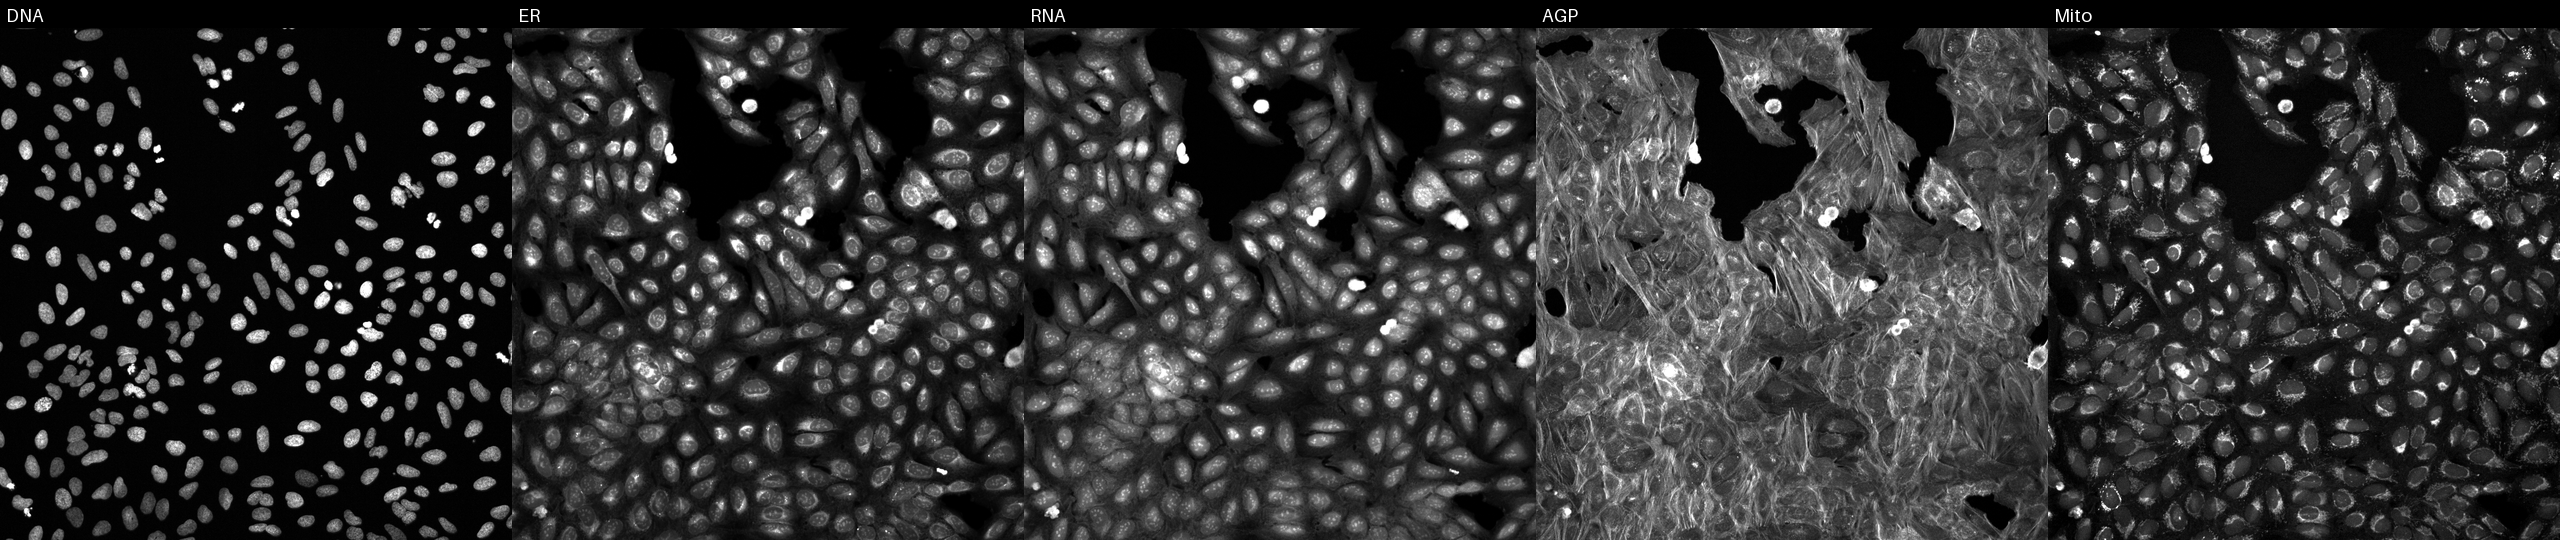
The five panels, left to right, show Hoechst 33342, concanavalin A, SYTO 14, phalloidin and WGA, MitoTracker. U2OS osteosarcoma cells exposed to a small-molecule compound (InChIKey WRLVHADVOGFZOZ-UHFFFAOYSA-N). Cell Painting assay, JUMP-CP dataset. Source 6, plate 110000293081, well F18.